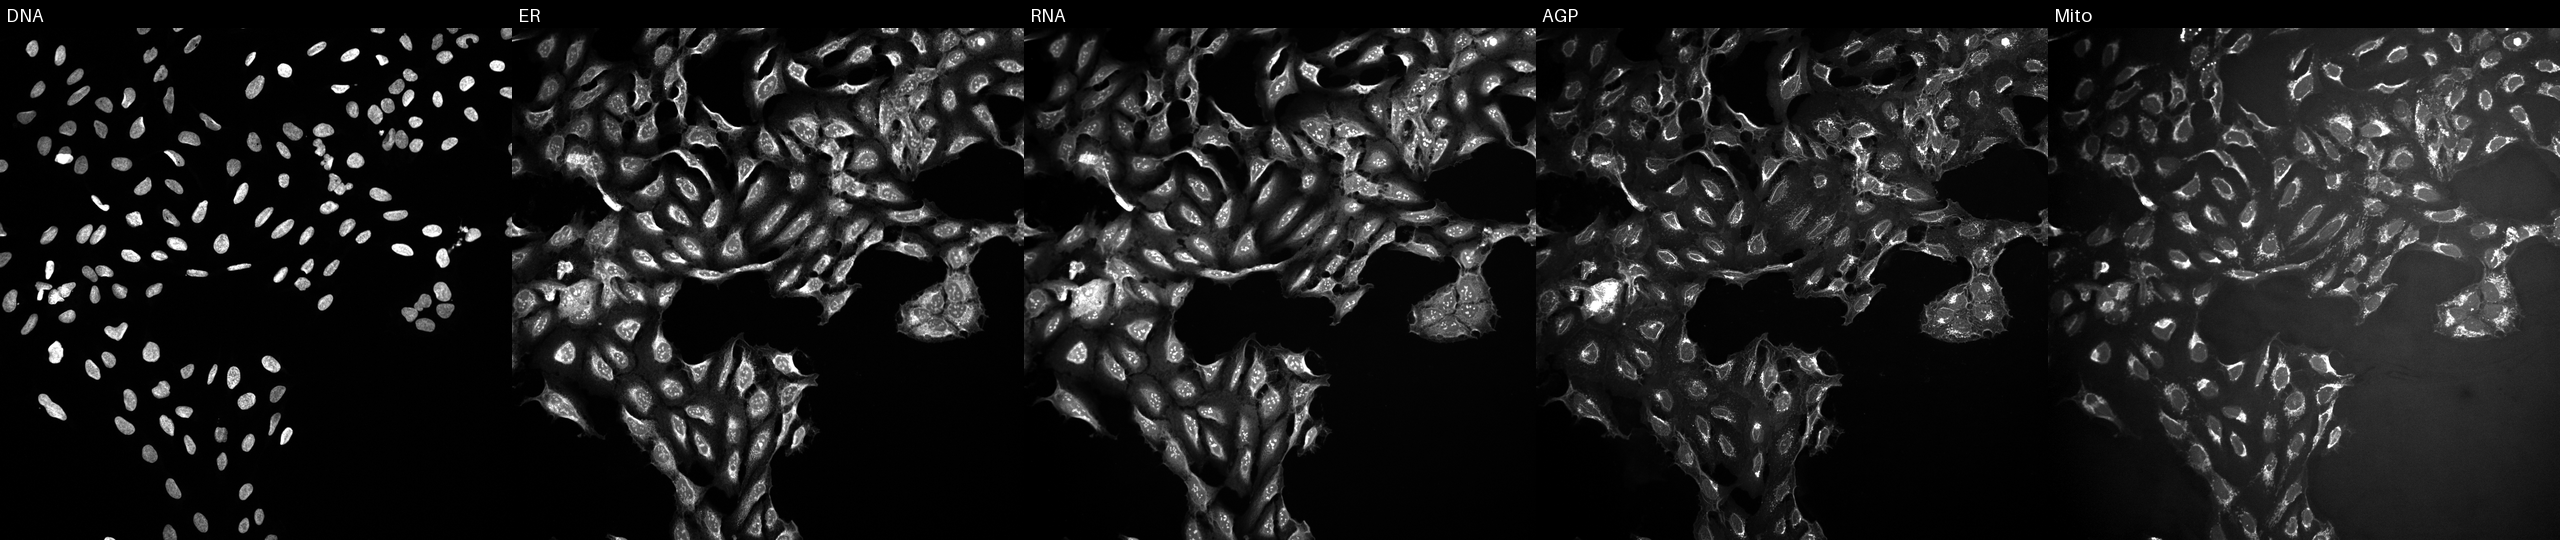
JUMP Cell Painting — TARGET2 plate. U2OS cells exposed to a small-molecule compound [SMILES: CCOC(=O)c1ncc2[nH]c3ccc(OCc4ccccc4)cc3c2c1COC]. The five panels, left to right, show Hoechst 33342, concanavalin A, SYTO 14, phalloidin and WGA, MitoTracker.